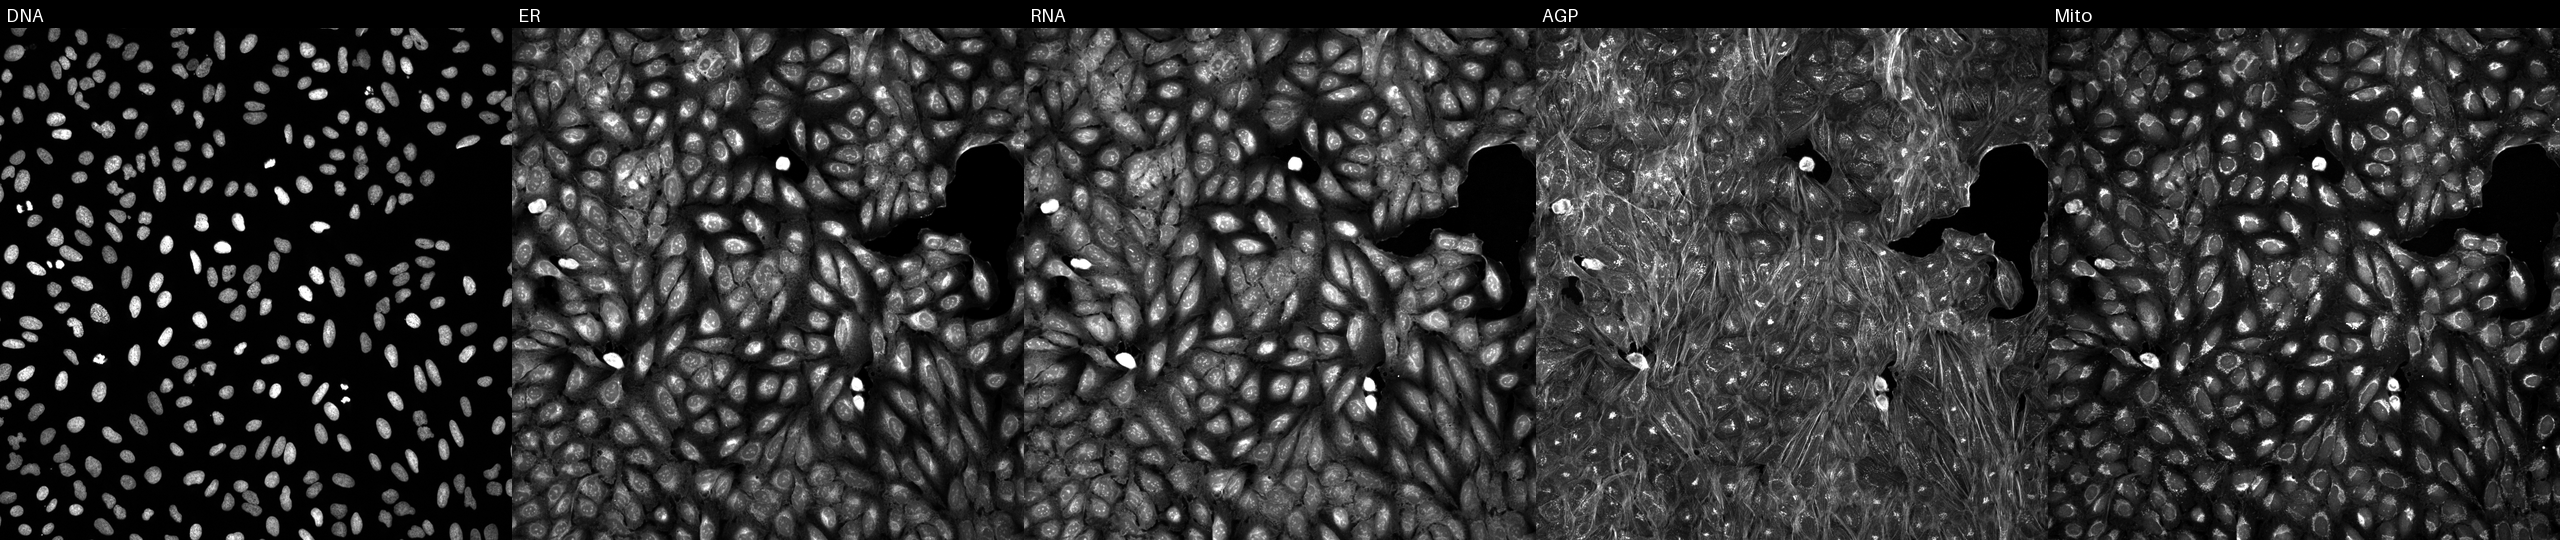
JUMP Cell Painting — TARGET2 plate. U2OS cells exposed to a small-molecule compound (InChIKey XDFKWGIBQMHSOH-UHFFFAOYSA-N) (JUMP id JCP2022_102917). Panels show, left to right, DNA (nuclei); ER (endoplasmic reticulum); RNA (nucleoli and cytoplasmic RNA); AGP (actin cytoskeleton, Golgi, and plasma membrane); Mito (mitochondria). Source 5, plate ACPJUM032, well F08.